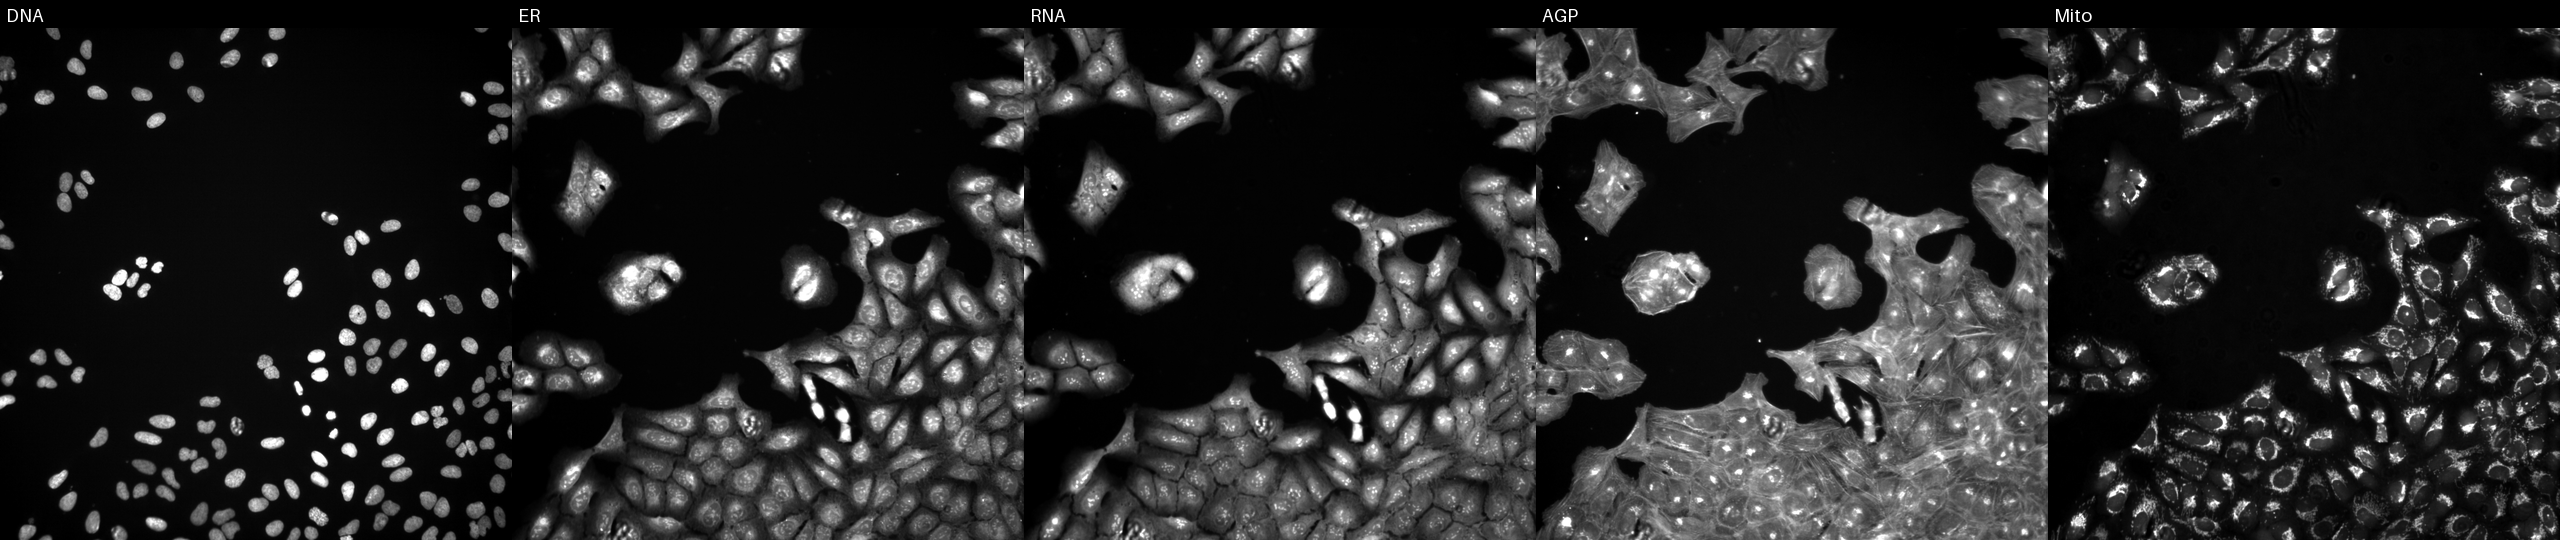
High-content fluorescence microscopy (Cell Painting). Cell line: U2OS. Perturbation: perturbed with a small-molecule compound (InChIKey LPGBXHWIQNZEJB-UHFFFAOYSA-N) [SMILES: Cc1ccc(-c2ccc(F)cc2COc2ccc(CCC(=O)O)cc2)cc1]. Channels (left→right): DNA, ER, RNA, AGP, and Mito. Source 3, plate JCPQC051, well J21.